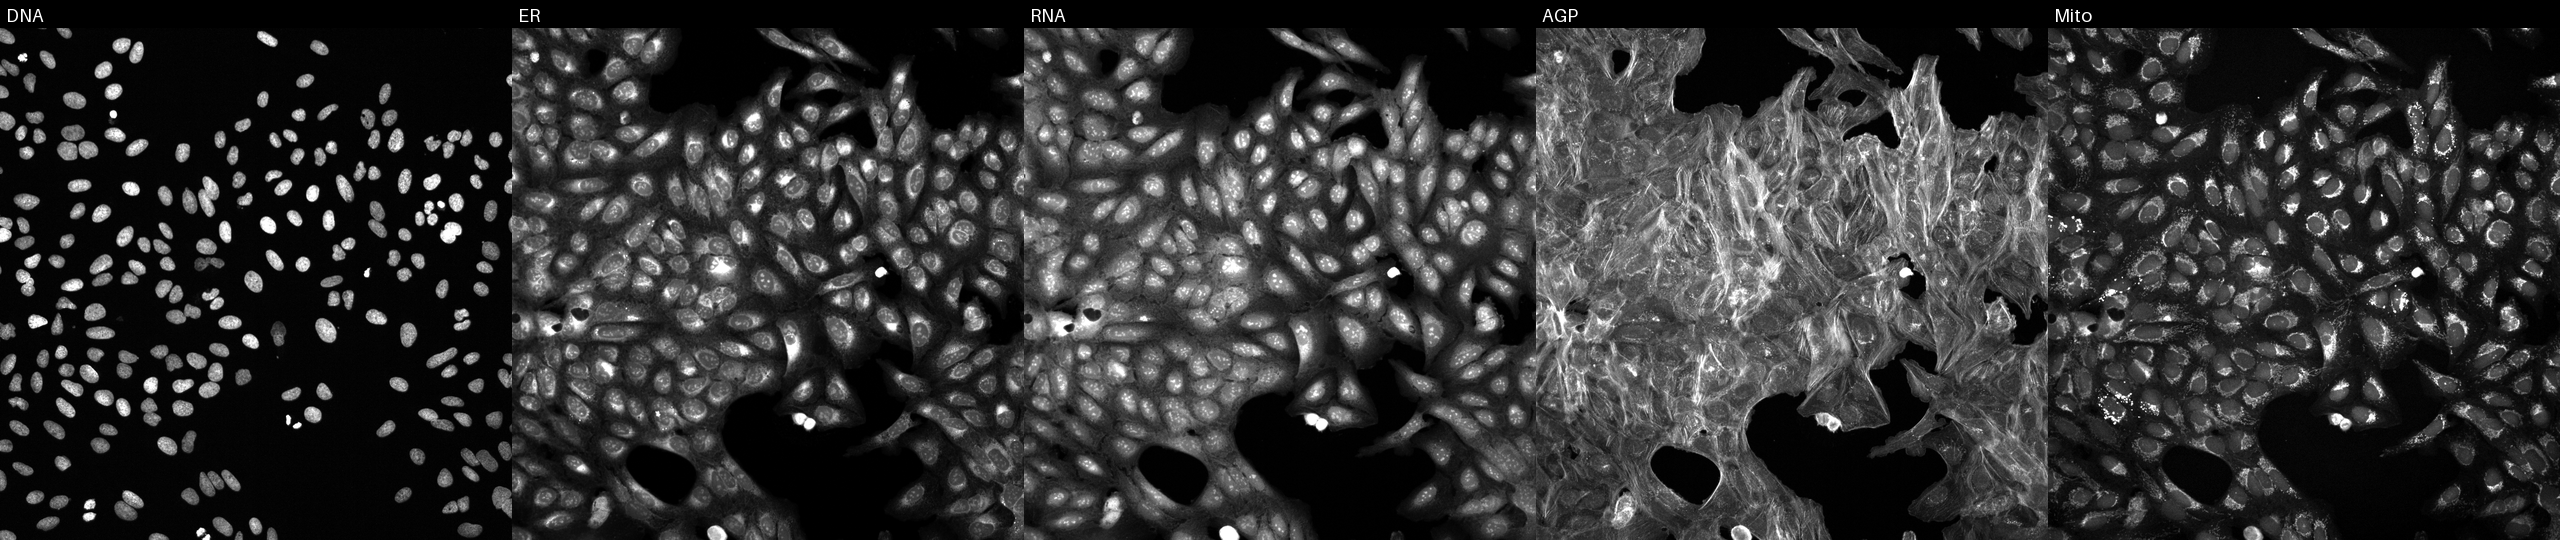
U2OS cells, Cell Painting assay, perturbed with a small-molecule compound (InChIKey YMDXSGBNCBQYGC-UHFFFAOYSA-N) (JUMP id JCP2022_109350). Panels show, left to right, DNA (nuclei); ER (endoplasmic reticulum); RNA (nucleoli and cytoplasmic RNA); AGP (actin cytoskeleton, Golgi, and plasma membrane); Mito (mitochondria). Each panel is percentile-stretched 16-bit fluorescence. Source 6, plate 110000293093, well C24.